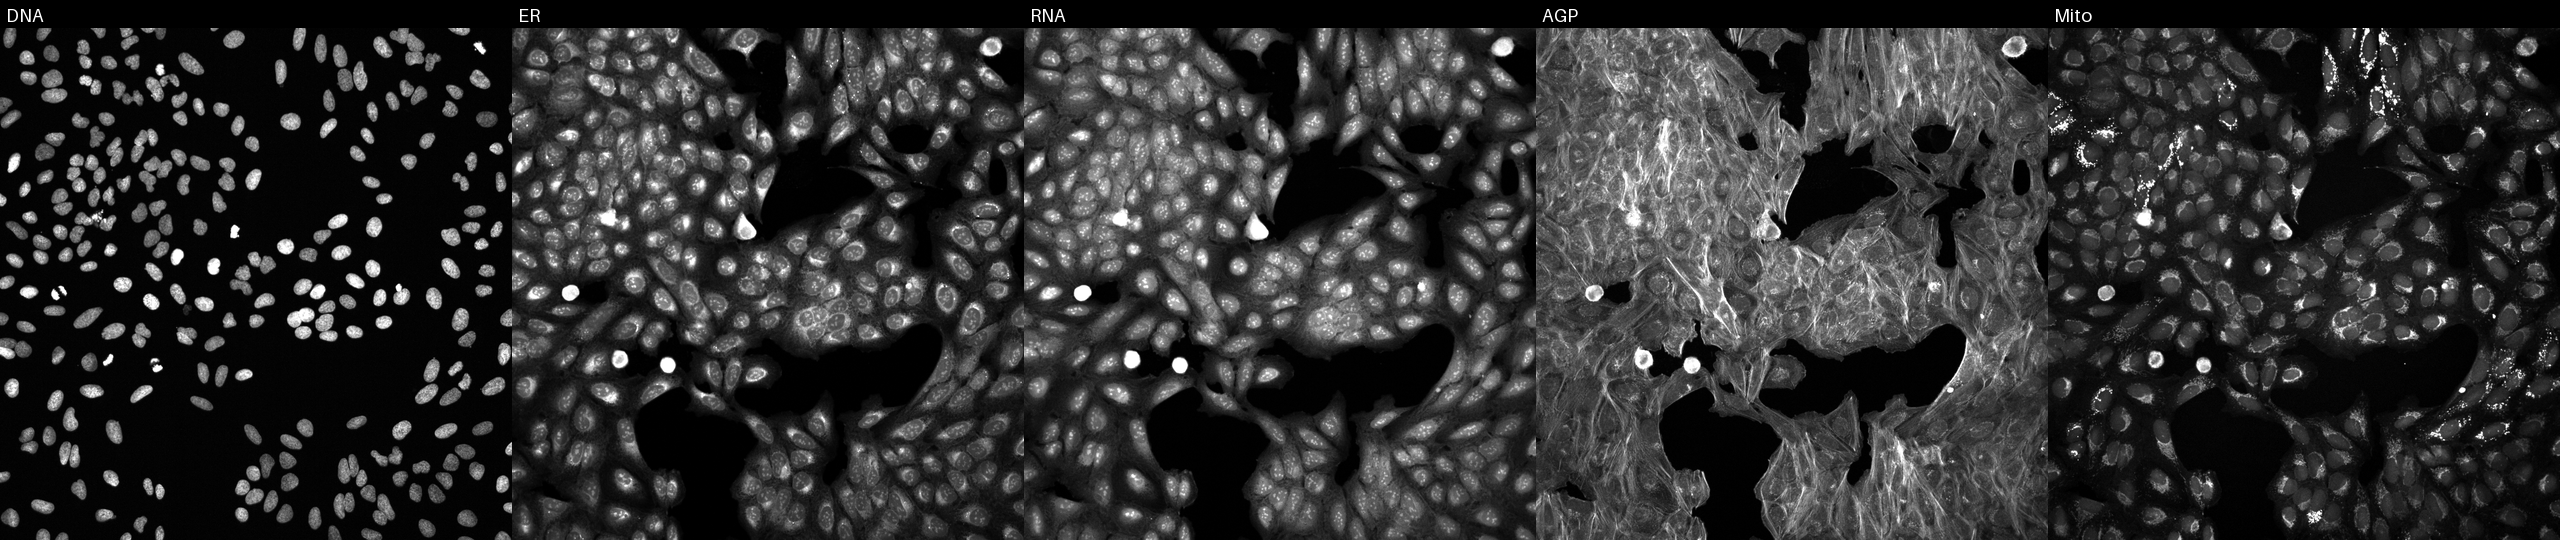
High-content fluorescence microscopy (Cell Painting). Cell line: U2OS. Perturbation: perturbed with a small-molecule compound. Channels (left→right): Hoechst 33342, concanavalin A, SYTO 14, phalloidin and WGA, MitoTracker.